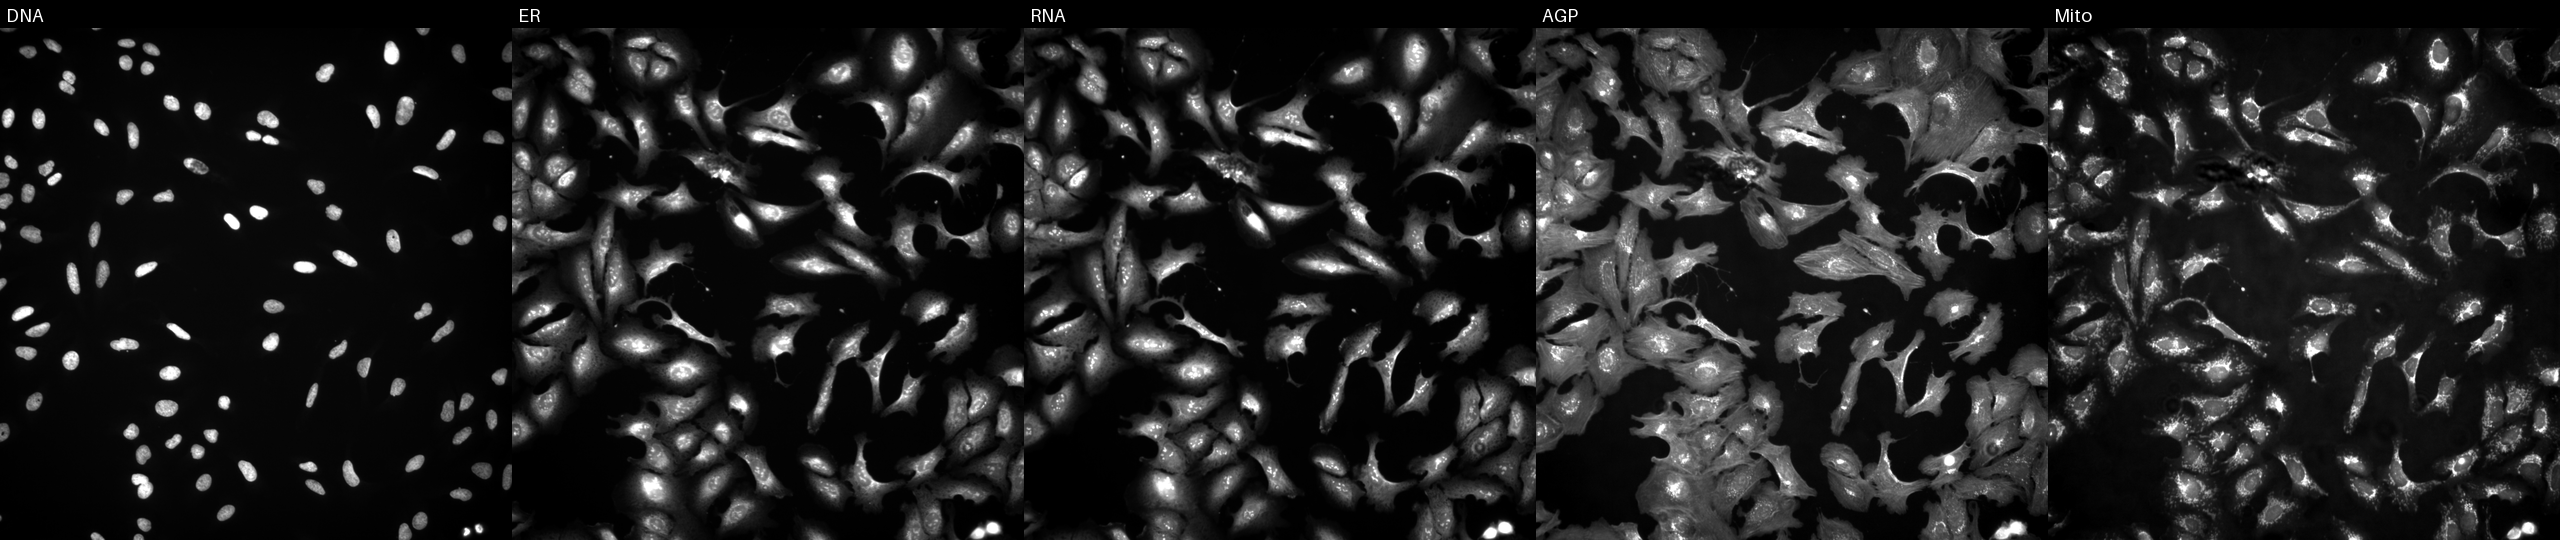
High-content fluorescence microscopy (Cell Painting). Cell line: U2OS. Perturbation: untreated (empty-well control) (JUMP id JCP2022_999999). The five panels, left to right, show DNA, ER, RNA, AGP, and Mito.